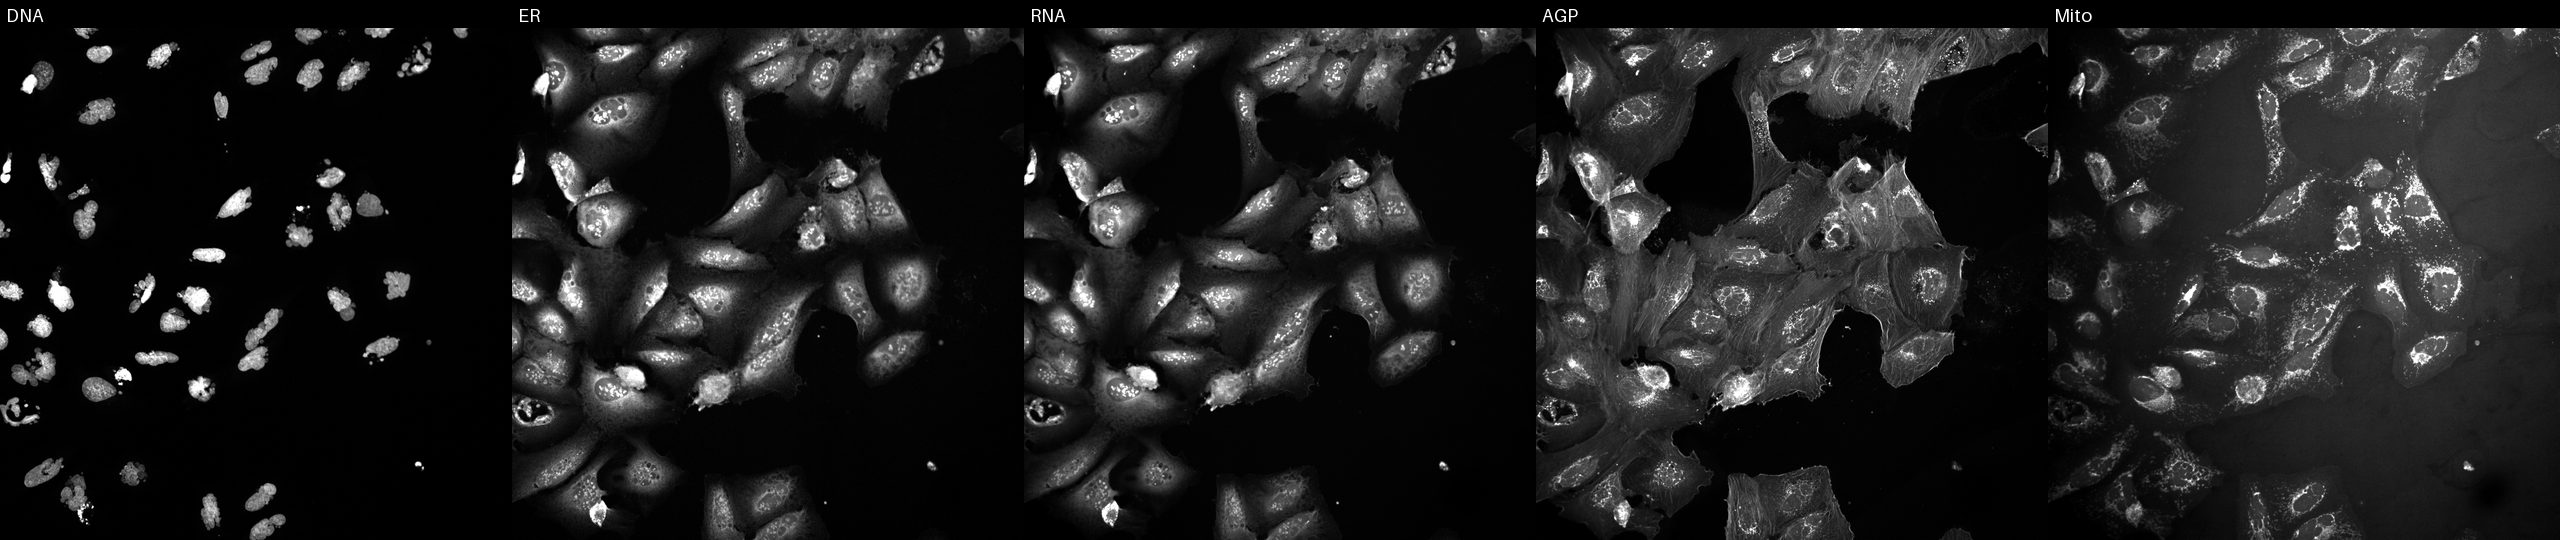
Five-channel Cell Painting image of U2OS cells exposed to the positive-control compound AMG900. From left to right: DNA, ER, RNA, AGP, and Mito. Source 10, plate Dest210531-152149, well F24.